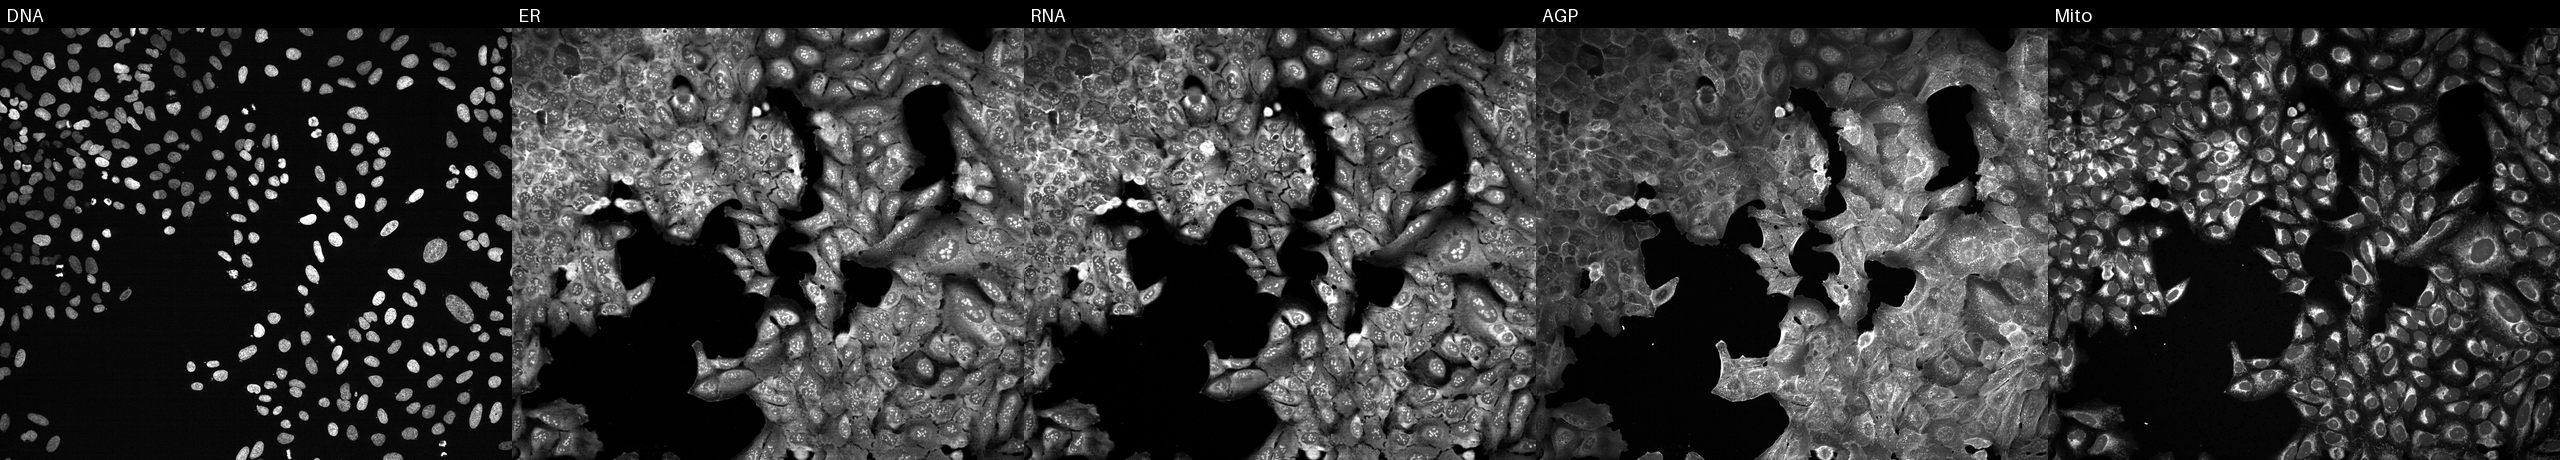
High-content fluorescence microscopy (Cell Painting). Cell line: U2OS. Perturbation: following CRISPR knockout of PRSS42. From left to right: Hoechst 33342, concanavalin A, SYTO 14, phalloidin and WGA, MitoTracker.